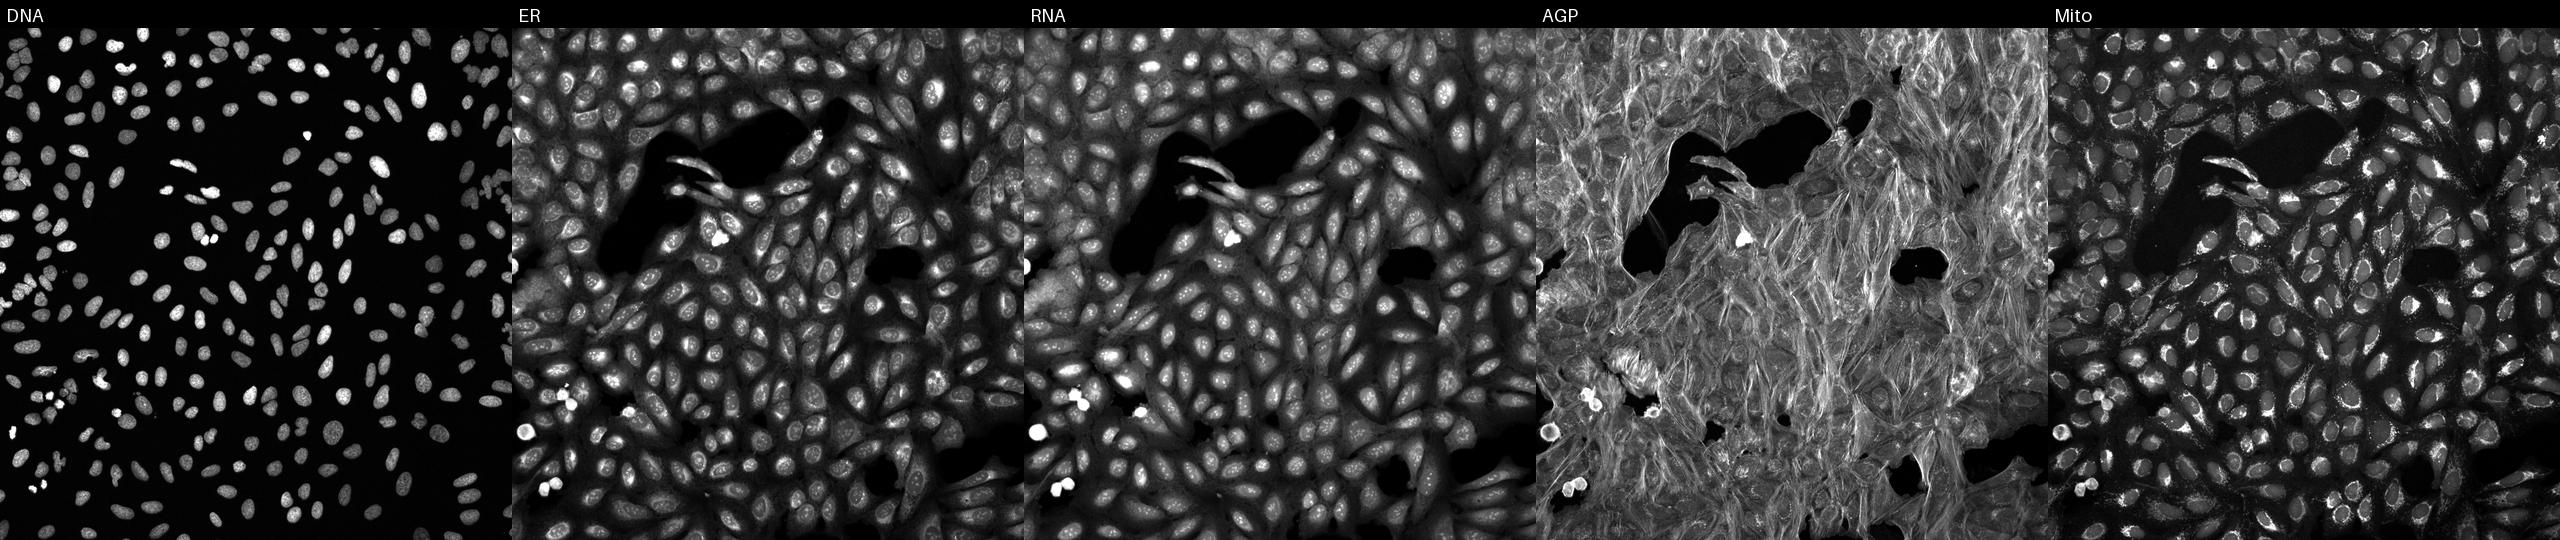
Five-channel Cell Painting image of U2OS cells treated with a small-molecule compound (InChIKey LPAHKJMGDSJDRG-UHFFFAOYSA-N). From left to right: Hoechst 33342, concanavalin A, SYTO 14, phalloidin and WGA, MitoTracker. Source 6, plate 110000293093, well F09.